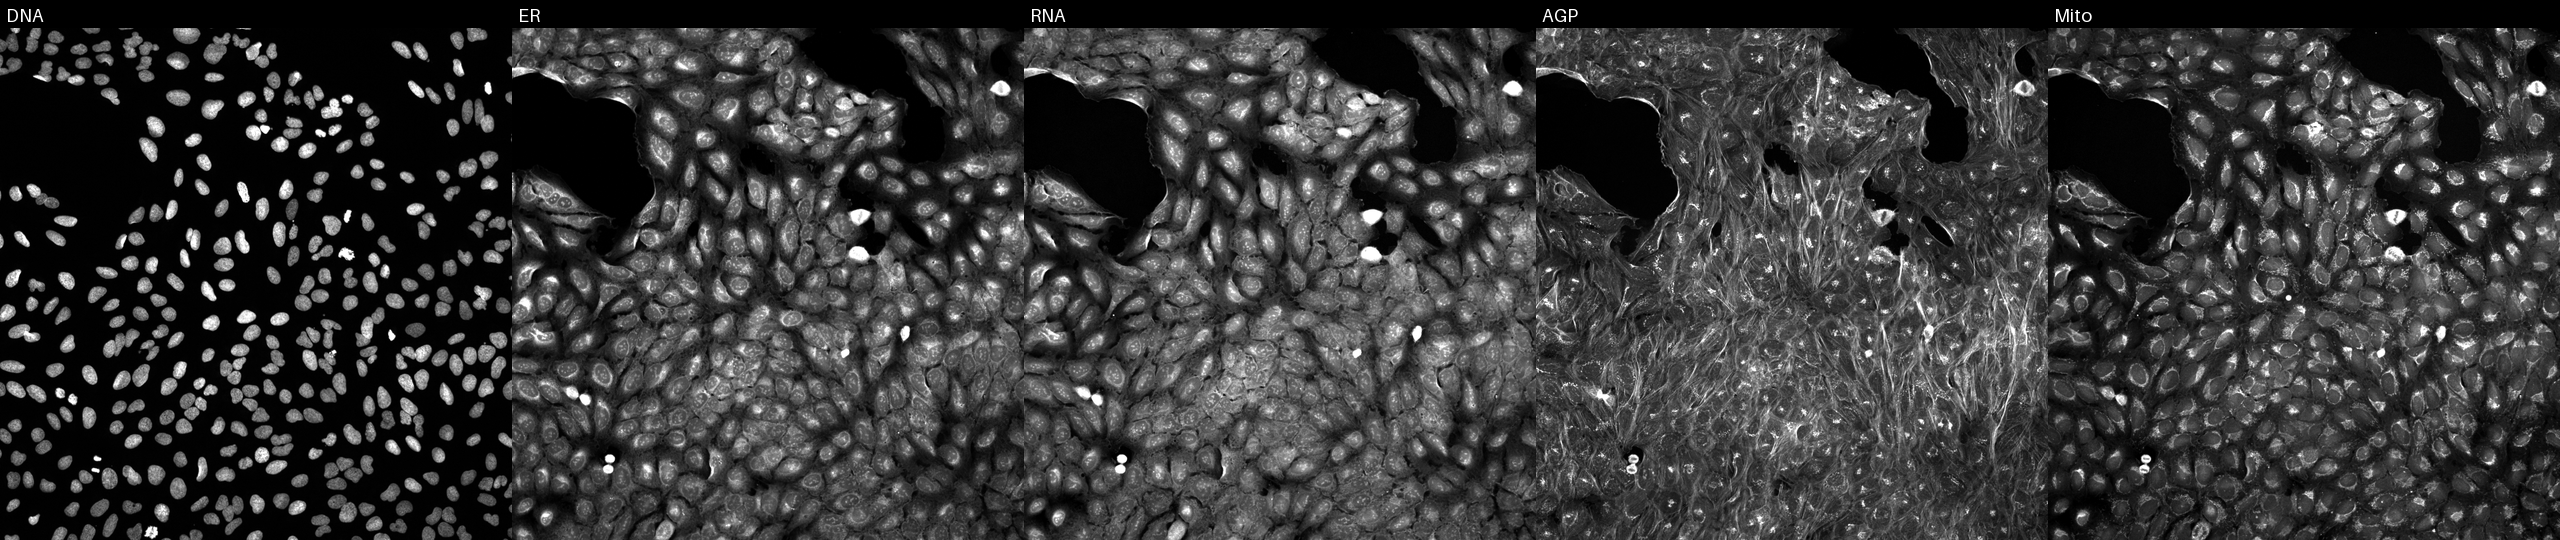
High-content fluorescence microscopy (Cell Painting). Cell line: U2OS. Perturbation: exposed to DMSO alone as a negative control. Panels show, left to right, Hoechst 33342, concanavalin A, SYTO 14, phalloidin and WGA, MitoTracker.